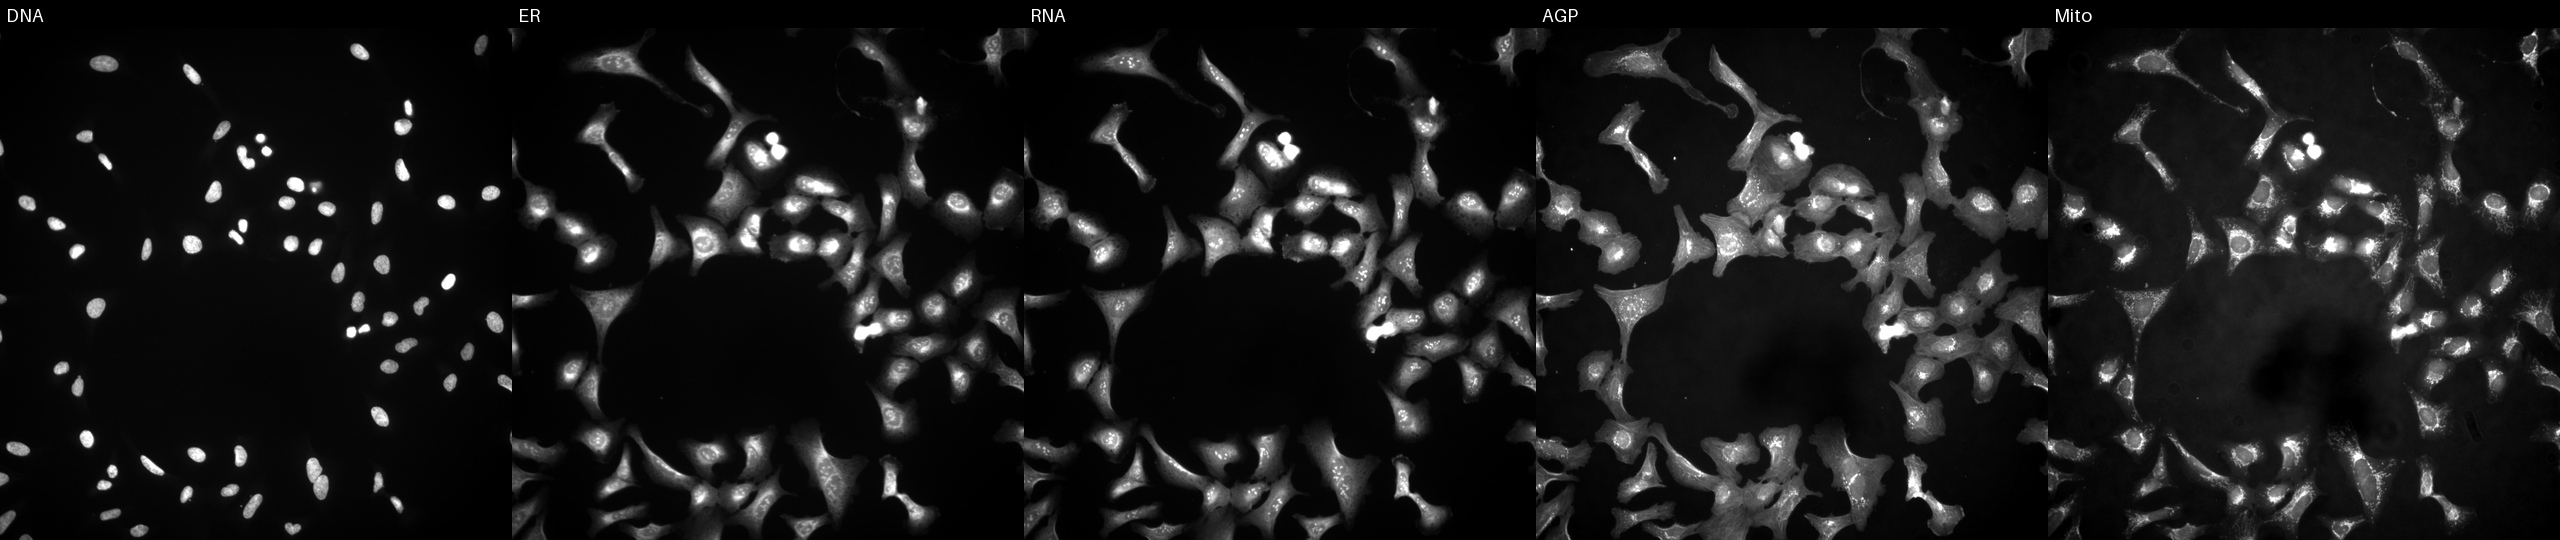
Panels show, left to right, Hoechst 33342, concanavalin A, SYTO 14, phalloidin and WGA, MitoTracker. U2OS osteosarcoma cells with FCGR3B overexpressed (ORF). Cell Painting assay, JUMP-CP dataset.